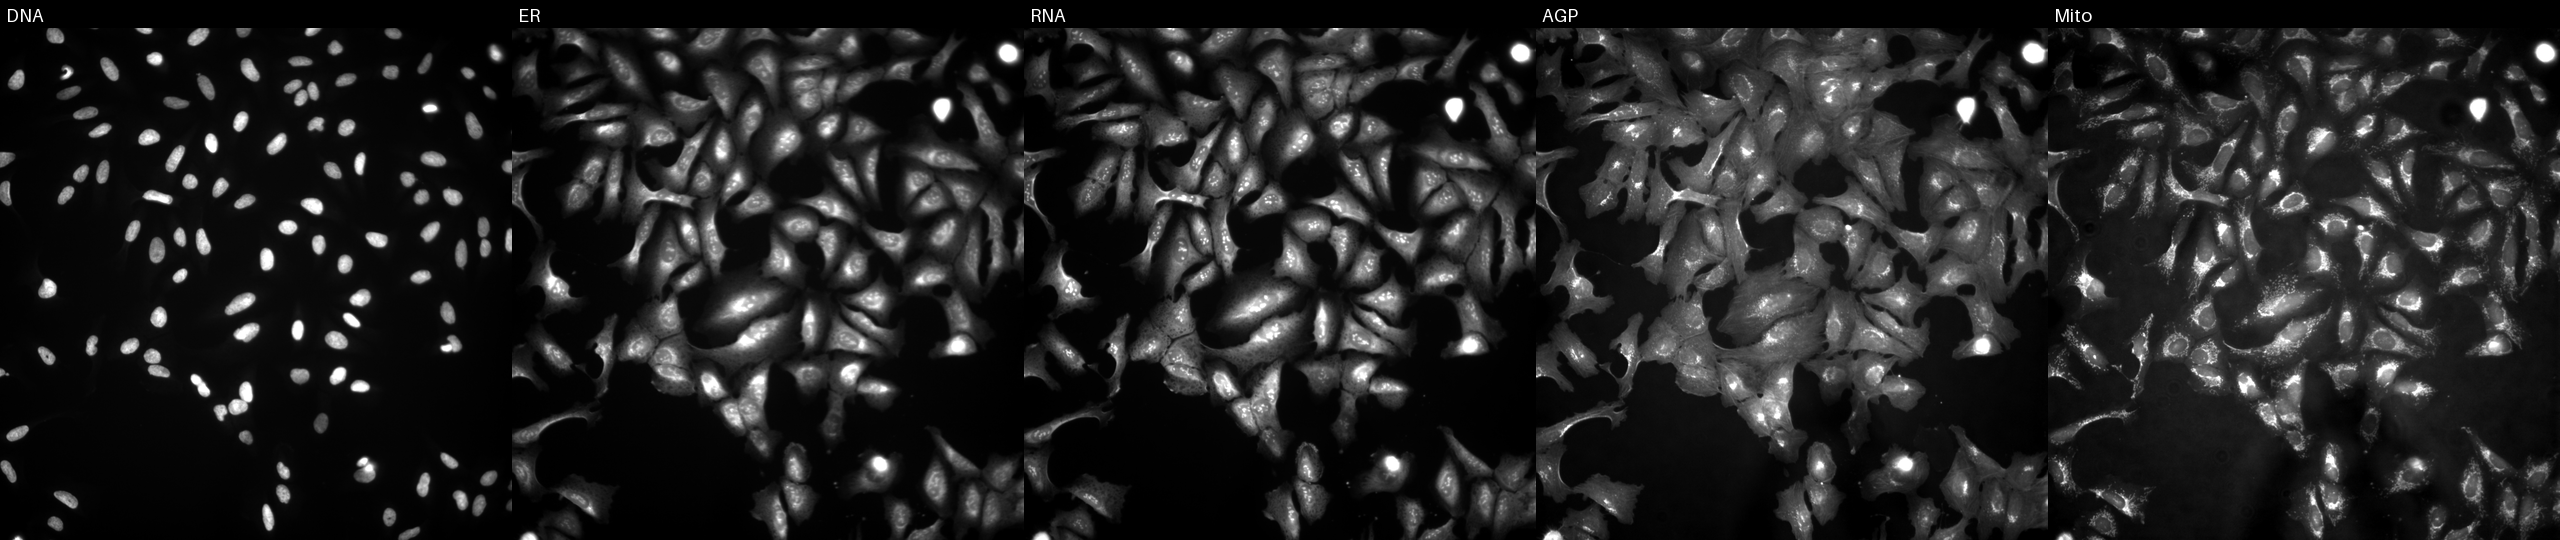
This image strip shows the five Cell Painting channels for a single field of U2OS cells with BAZ2B overexpressed (ORF). Panels show, left to right, DNA (nuclei); ER (endoplasmic reticulum); RNA (nucleoli and cytoplasmic RNA); AGP (actin cytoskeleton, Golgi, and plasma membrane); Mito (mitochondria). Source 4, plate BR00121543, well F15.